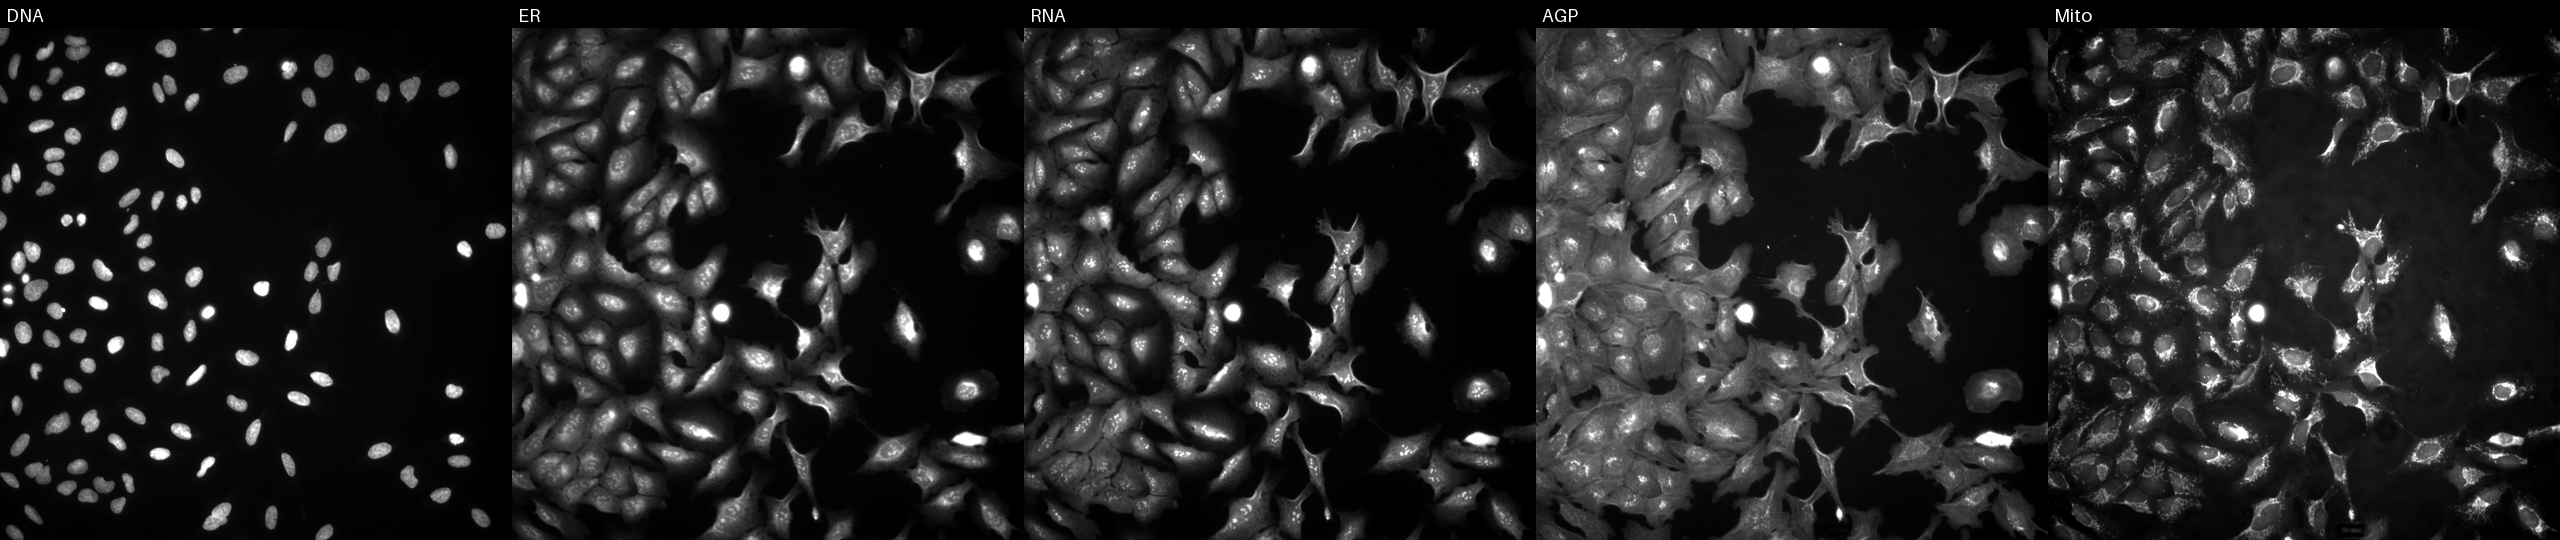
U2OS cells, Cell Painting assay, with RAB7B overexpressed (ORF) (JUMP id JCP2022_912657). Panels show, left to right, Hoechst 33342, concanavalin A, SYTO 14, phalloidin and WGA, MitoTracker. Each panel is percentile-stretched 16-bit fluorescence.